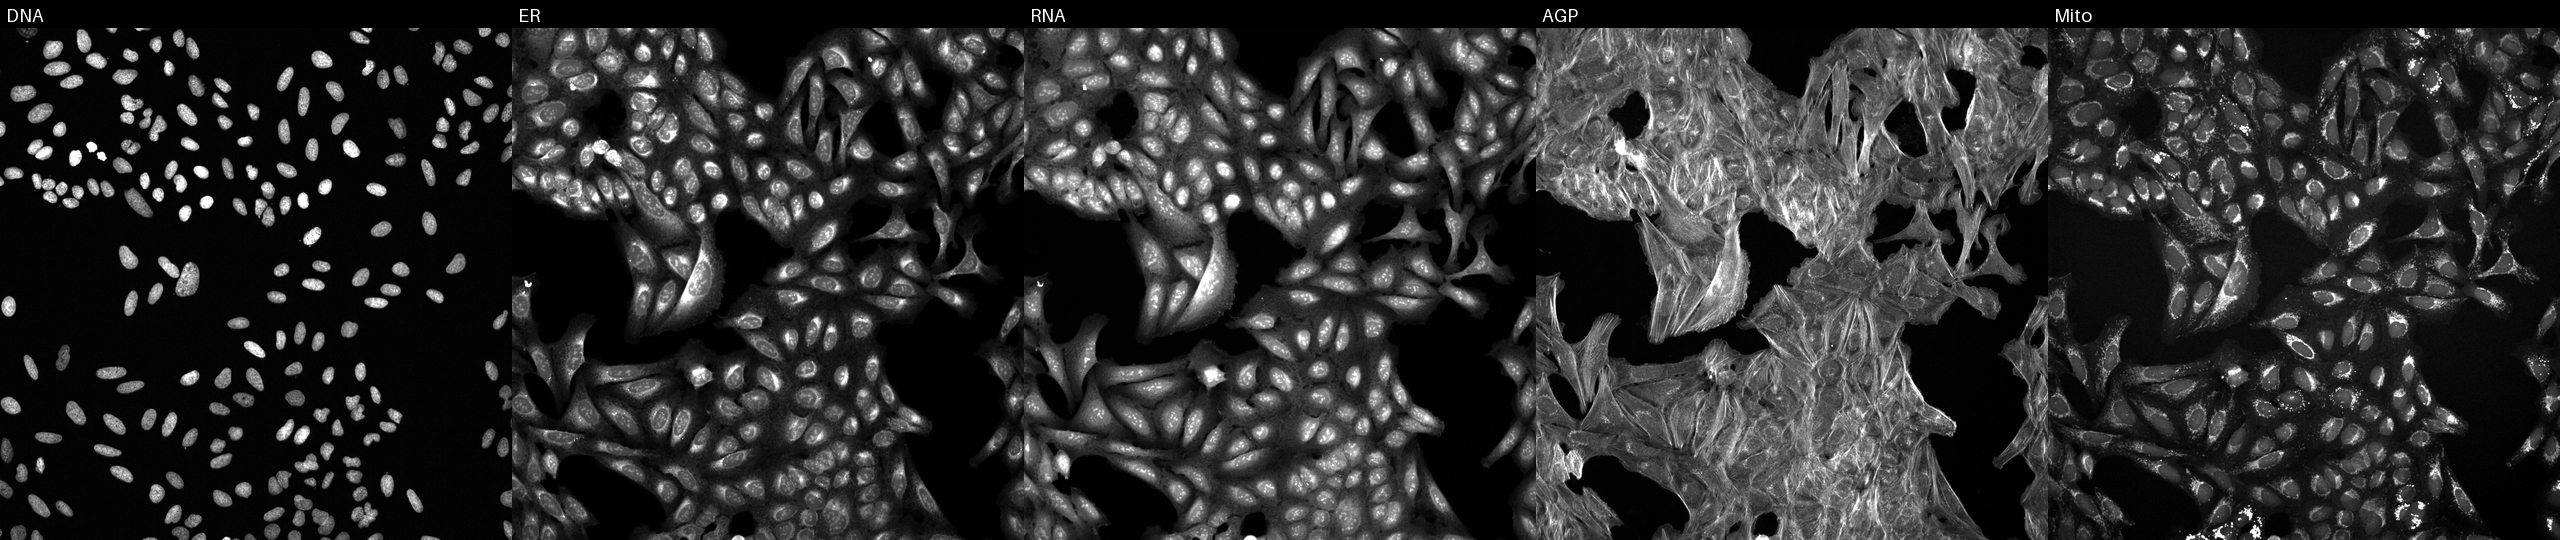
U2OS cells, Cell Painting assay, exposed to the positive-control compound quinidine. Channels (left→right): DNA, ER, RNA, AGP, and Mito. Each panel is percentile-stretched 16-bit fluorescence.